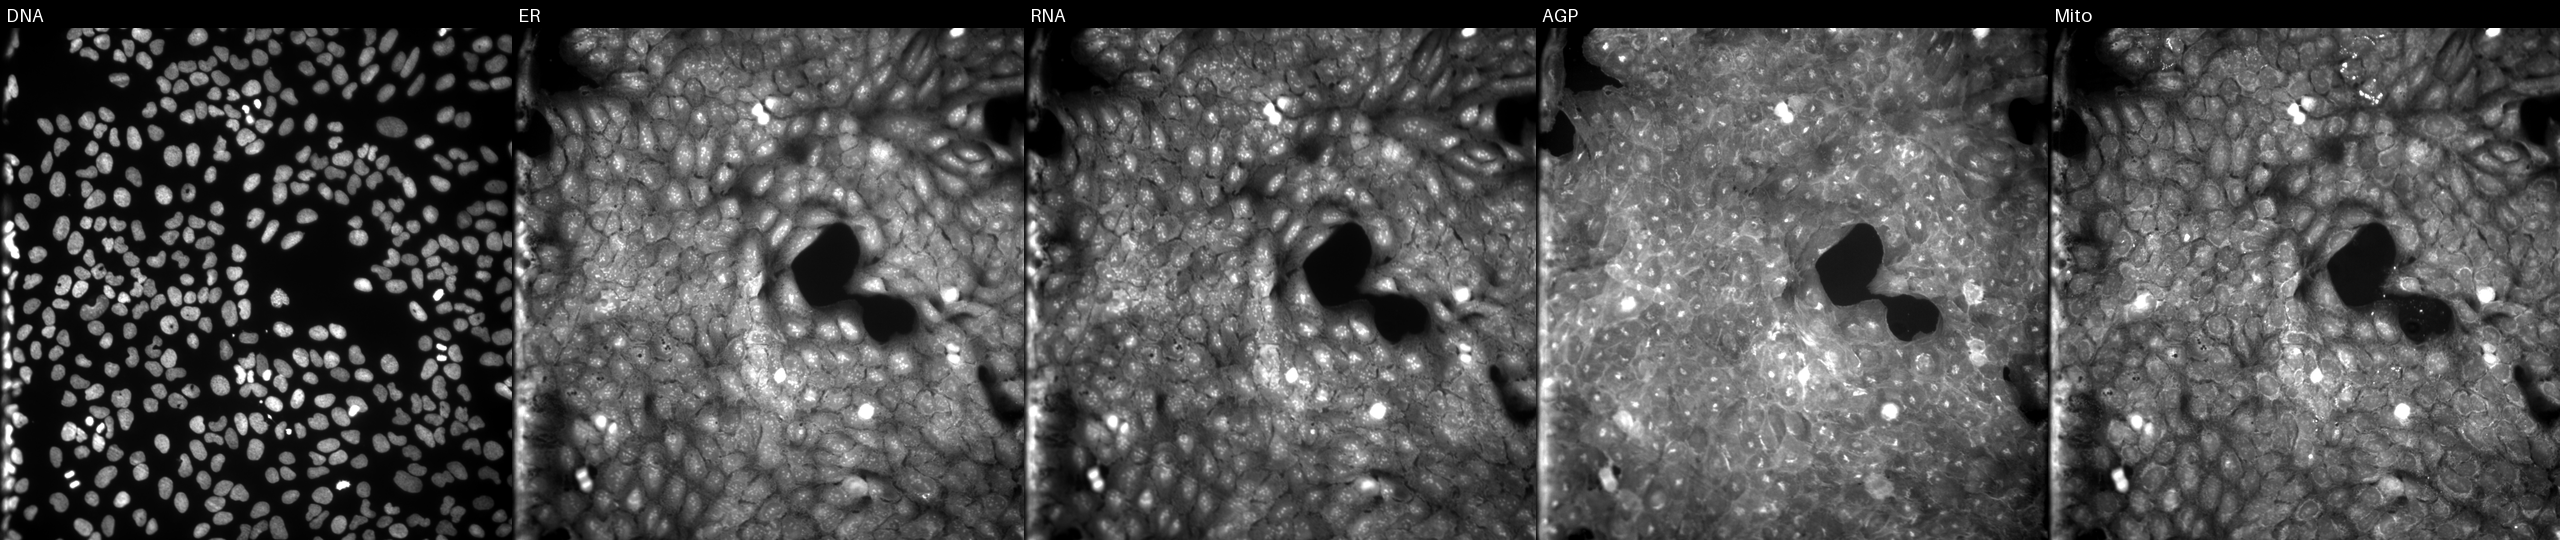
This image strip shows the five Cell Painting channels for a single field of U2OS cells perturbed with a small-molecule compound (JUMP id JCP2022_084292). Channels (left→right): Hoechst 33342, concanavalin A, SYTO 14, phalloidin and WGA, MitoTracker.